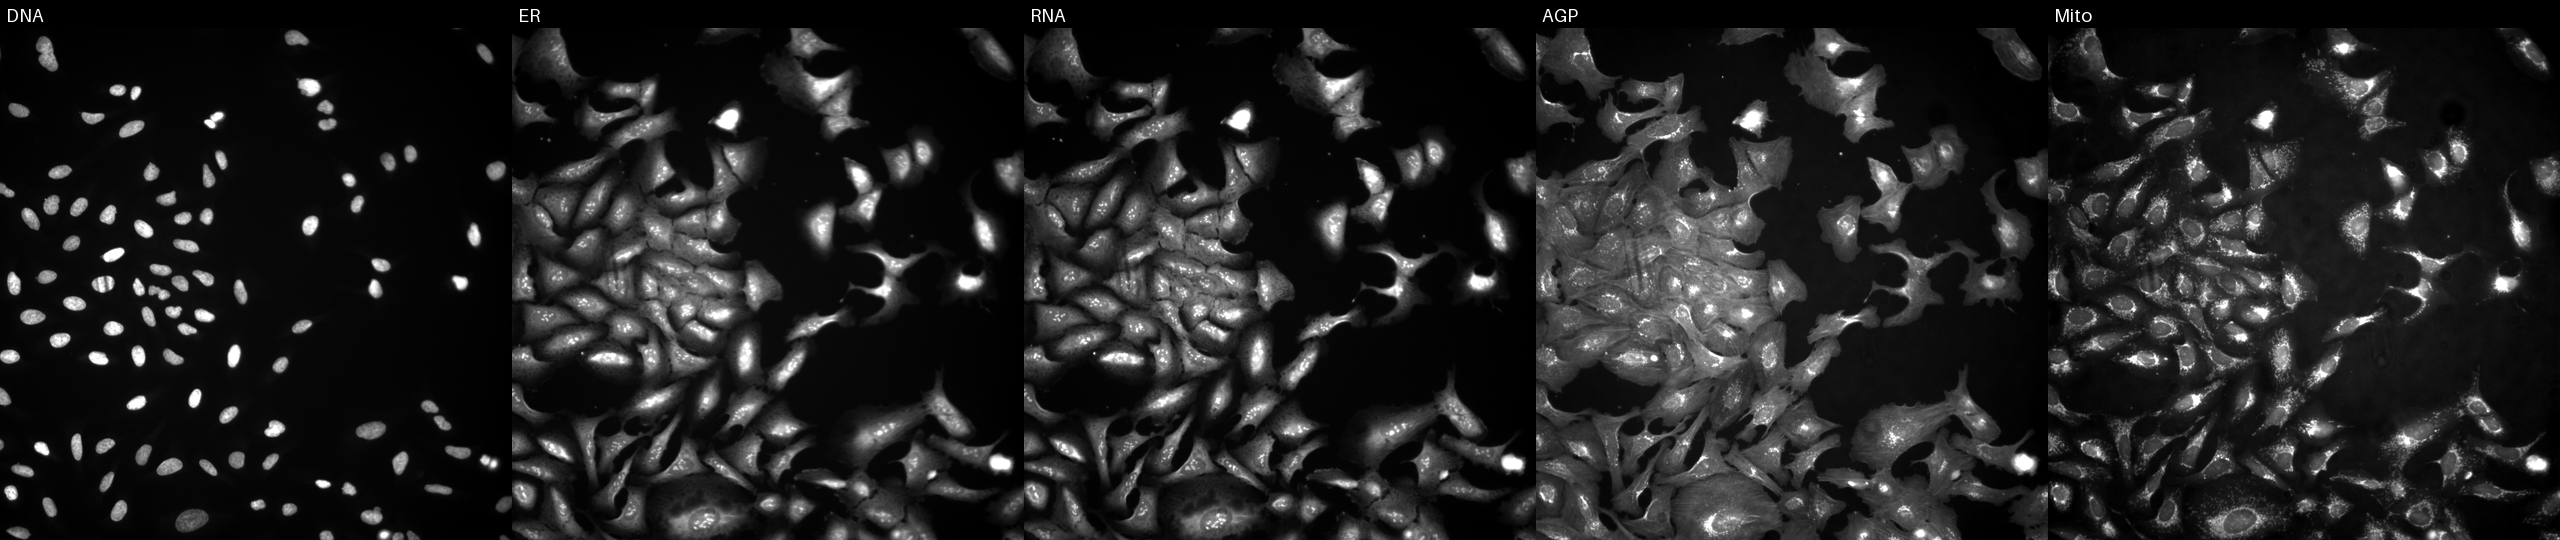
High-content fluorescence microscopy (Cell Painting). Cell line: U2OS. Perturbation: with TYW5 overexpressed (ORF). The five panels, left to right, show DNA, ER, RNA, AGP, and Mito. Source 4, plate BR00117035, well I18.